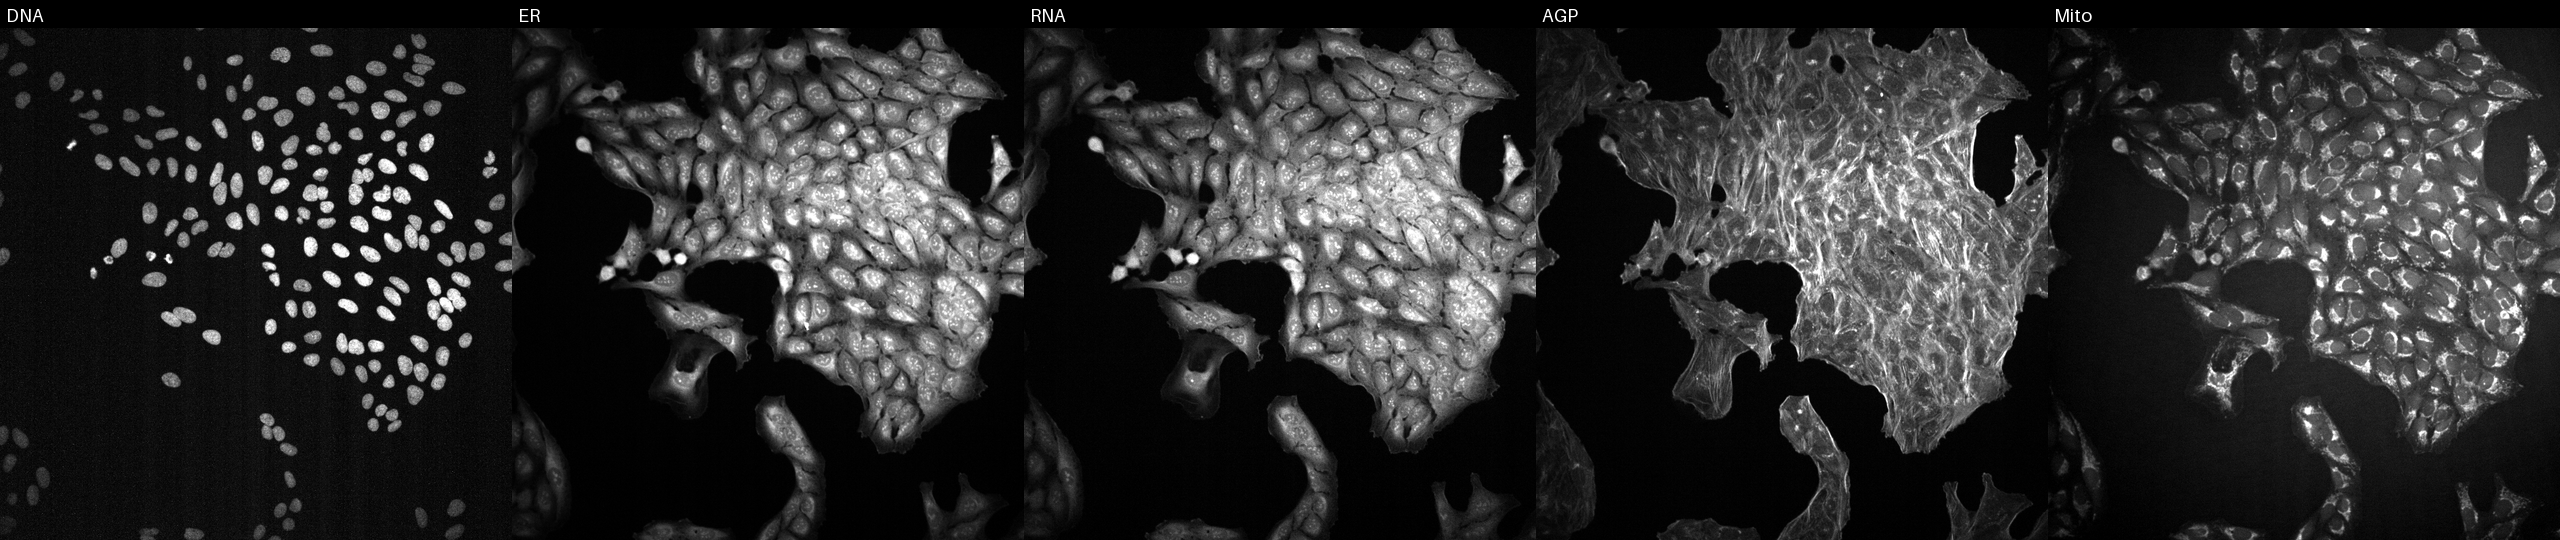
This image strip shows the five Cell Painting channels for a single field of U2OS cells treated with a small-molecule compound (InChIKey ZRALSGWEFCBTJO-UHFFFAOYSA-N) (JUMP id JCP2022_115134). From left to right: Hoechst 33342, concanavalin A, SYTO 14, phalloidin and WGA, MitoTracker.